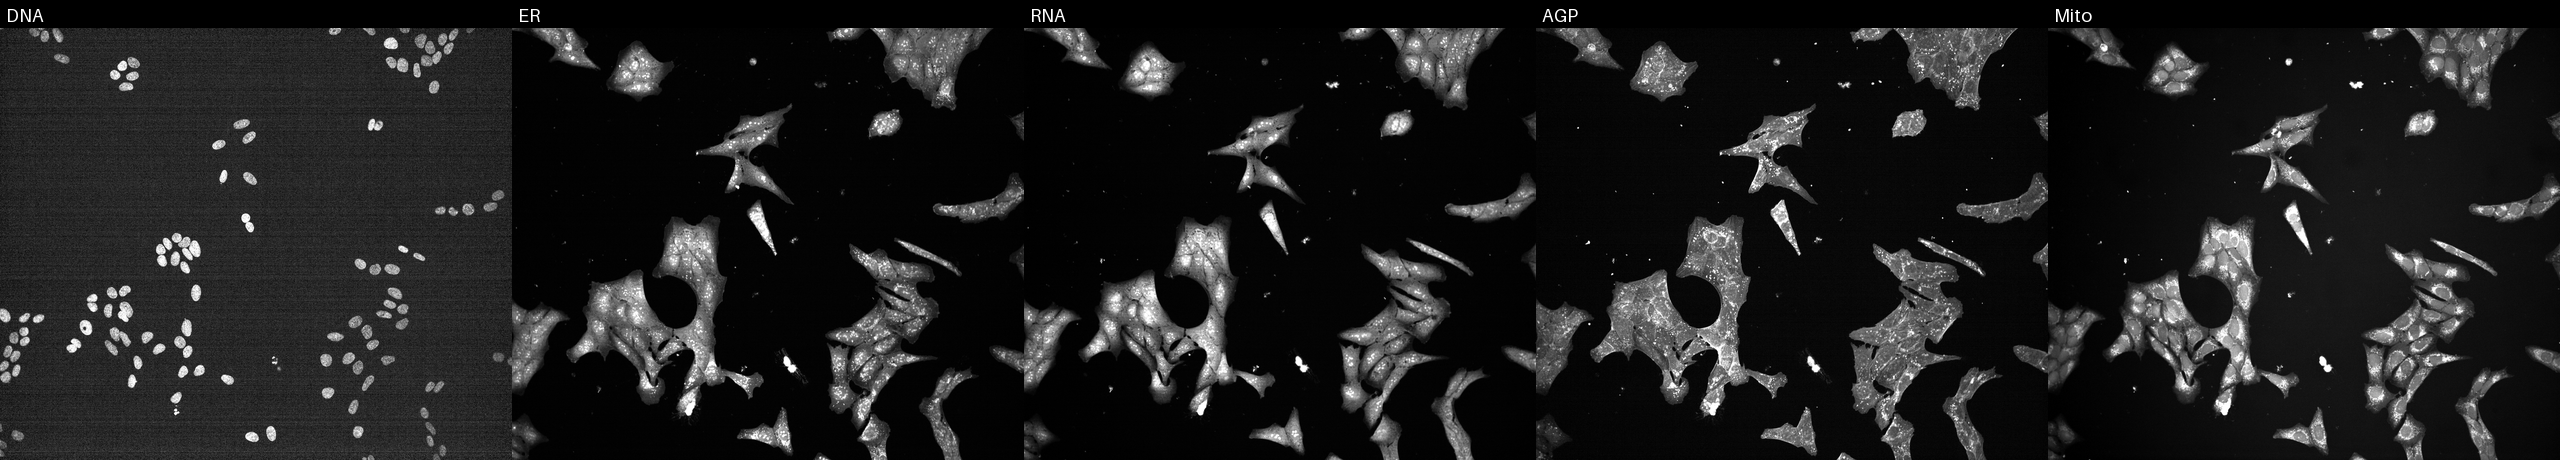
U2OS cells, Cell Painting assay, exposed to a small-molecule compound (InChIKey AECDBHGVIIRMOI-UHFFFAOYSA-N) [SMILES: N=c1[nH]cnc2c1c(-c1cccc(OCc3ccccc3)c1)cn2C1CC(CN2CCC2)C1] (JUMP id JCP2022_000794). Panels show, left to right, DNA, ER, RNA, AGP, and Mito. Each panel is percentile-stretched 16-bit fluorescence. Source 7, plate CP1-SC1-25, well G21.